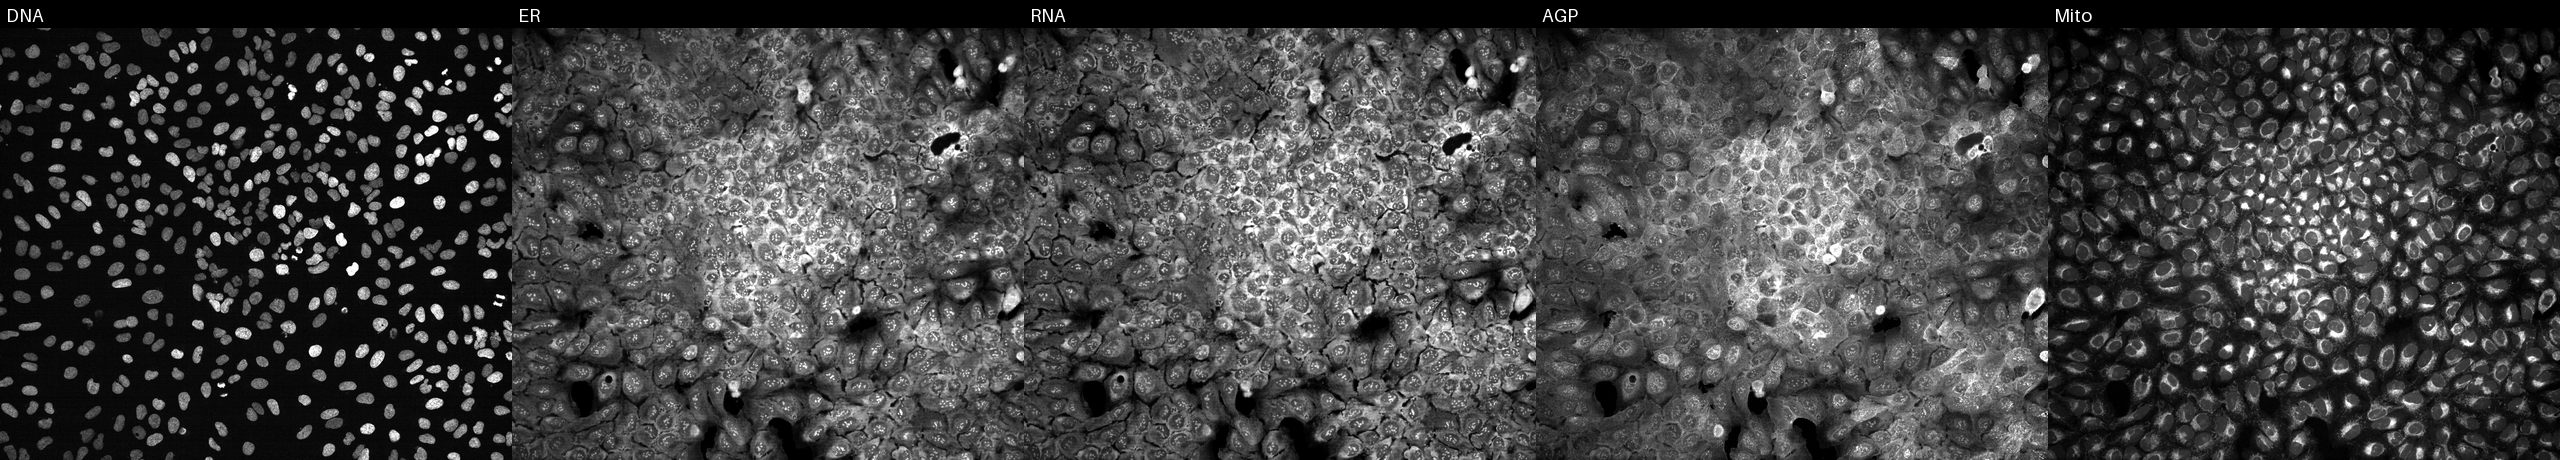
High-content fluorescence microscopy (Cell Painting). Cell line: U2OS. Perturbation: following CRISPR knockout of PYCRL. Channels (left→right): DNA, ER, RNA, AGP, and Mito. Source 13, plate CP-CC9-R4-03, well L12.